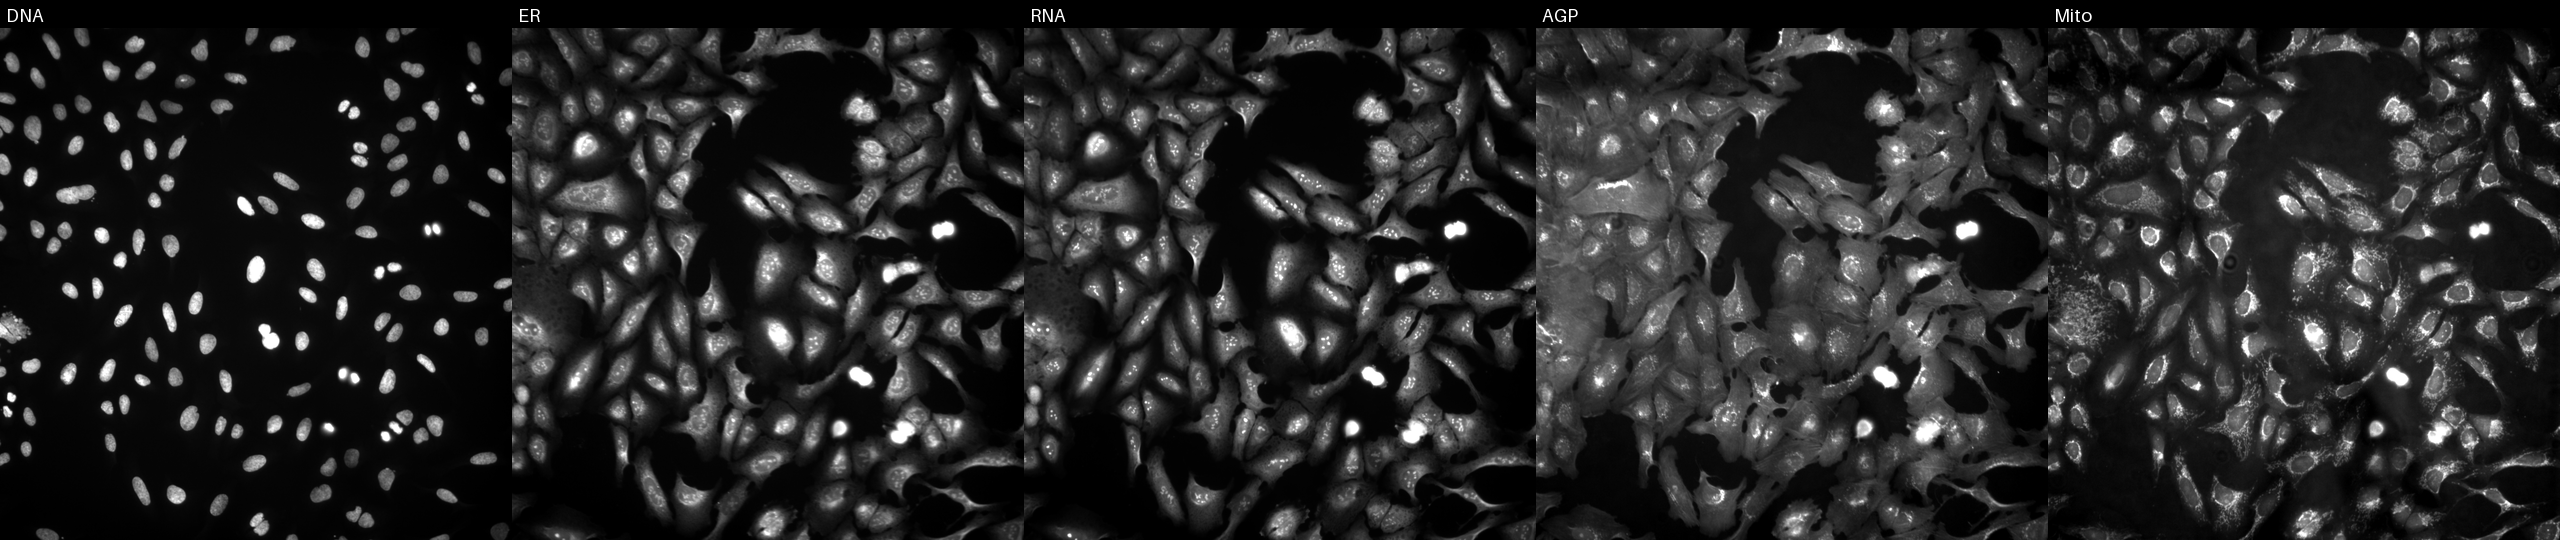
This image strip shows the five Cell Painting channels for a single field of U2OS cells overexpressing FNBP4 via ORF transduction. Channels (left→right): Hoechst 33342, concanavalin A, SYTO 14, phalloidin and WGA, MitoTracker. Source 4, plate BR00121543, well O15.